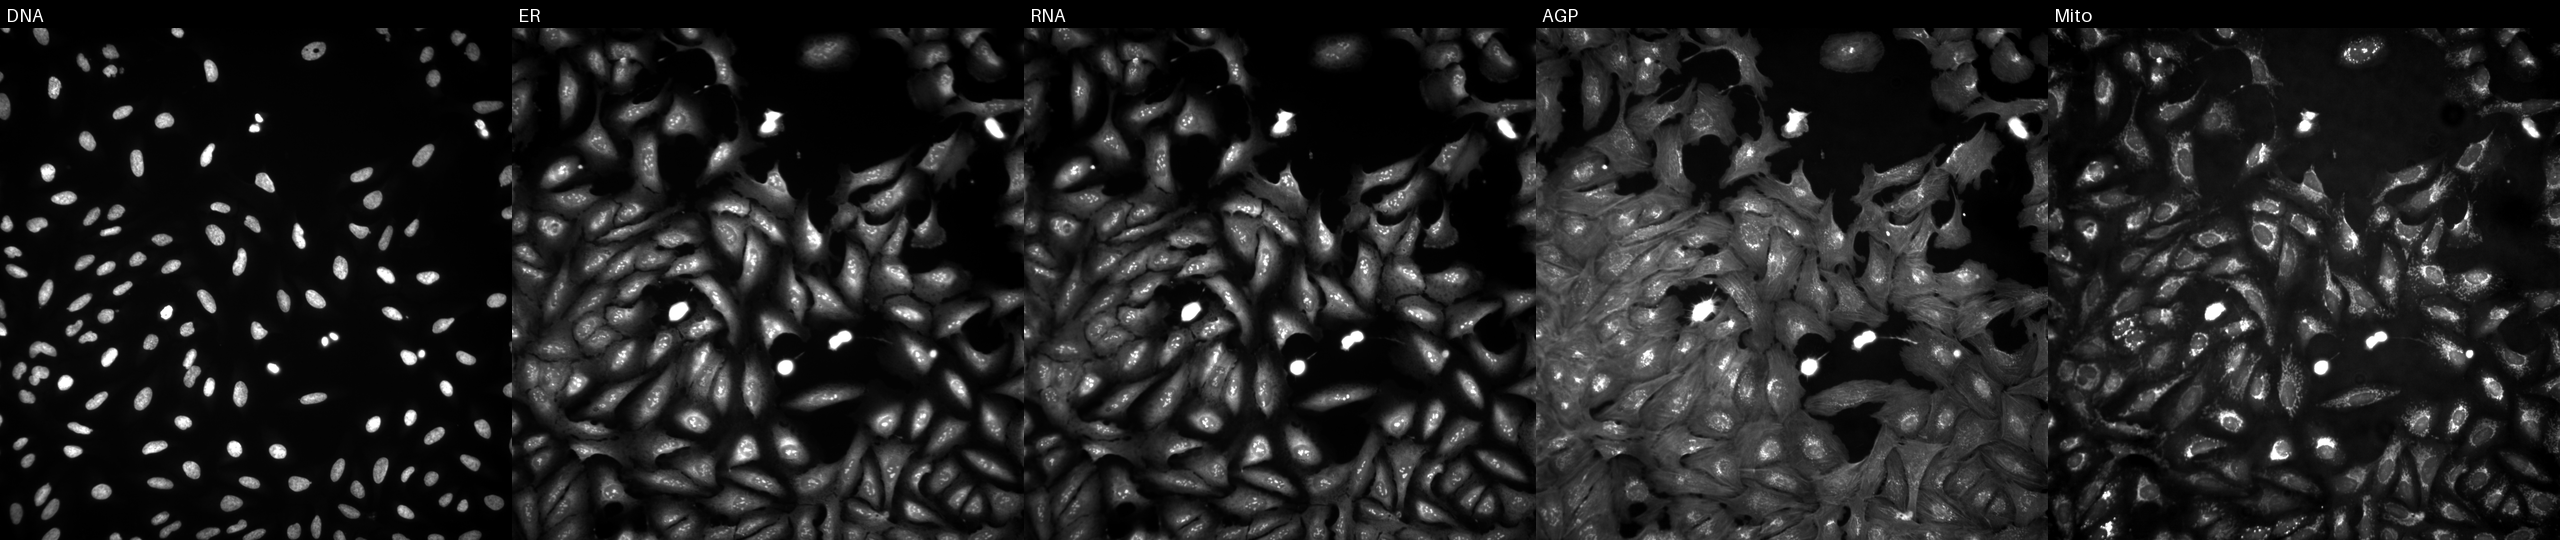
U2OS cells, Cell Painting assay, overexpressing PAGE2B via ORF transduction. The five panels, left to right, show Hoechst 33342, concanavalin A, SYTO 14, phalloidin and WGA, MitoTracker. Each panel is percentile-stretched 16-bit fluorescence.